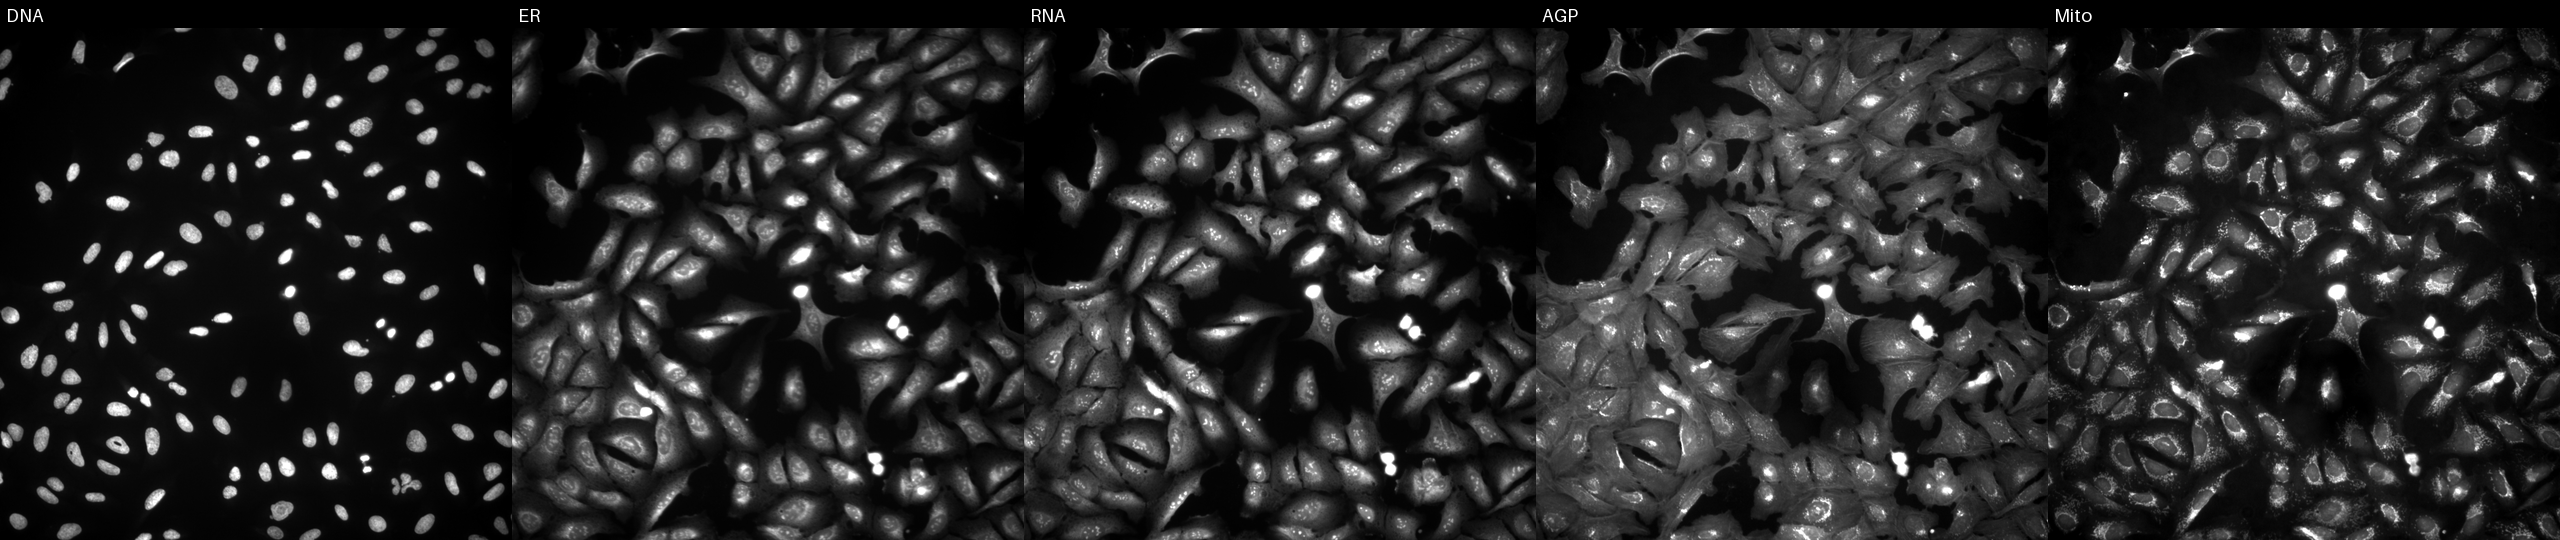
Five-channel Cell Painting image of U2OS cells transduced with an ORF construct for NUFIP2. The five panels, left to right, show Hoechst 33342, concanavalin A, SYTO 14, phalloidin and WGA, MitoTracker. Source 4, plate BR00124790, well D12.